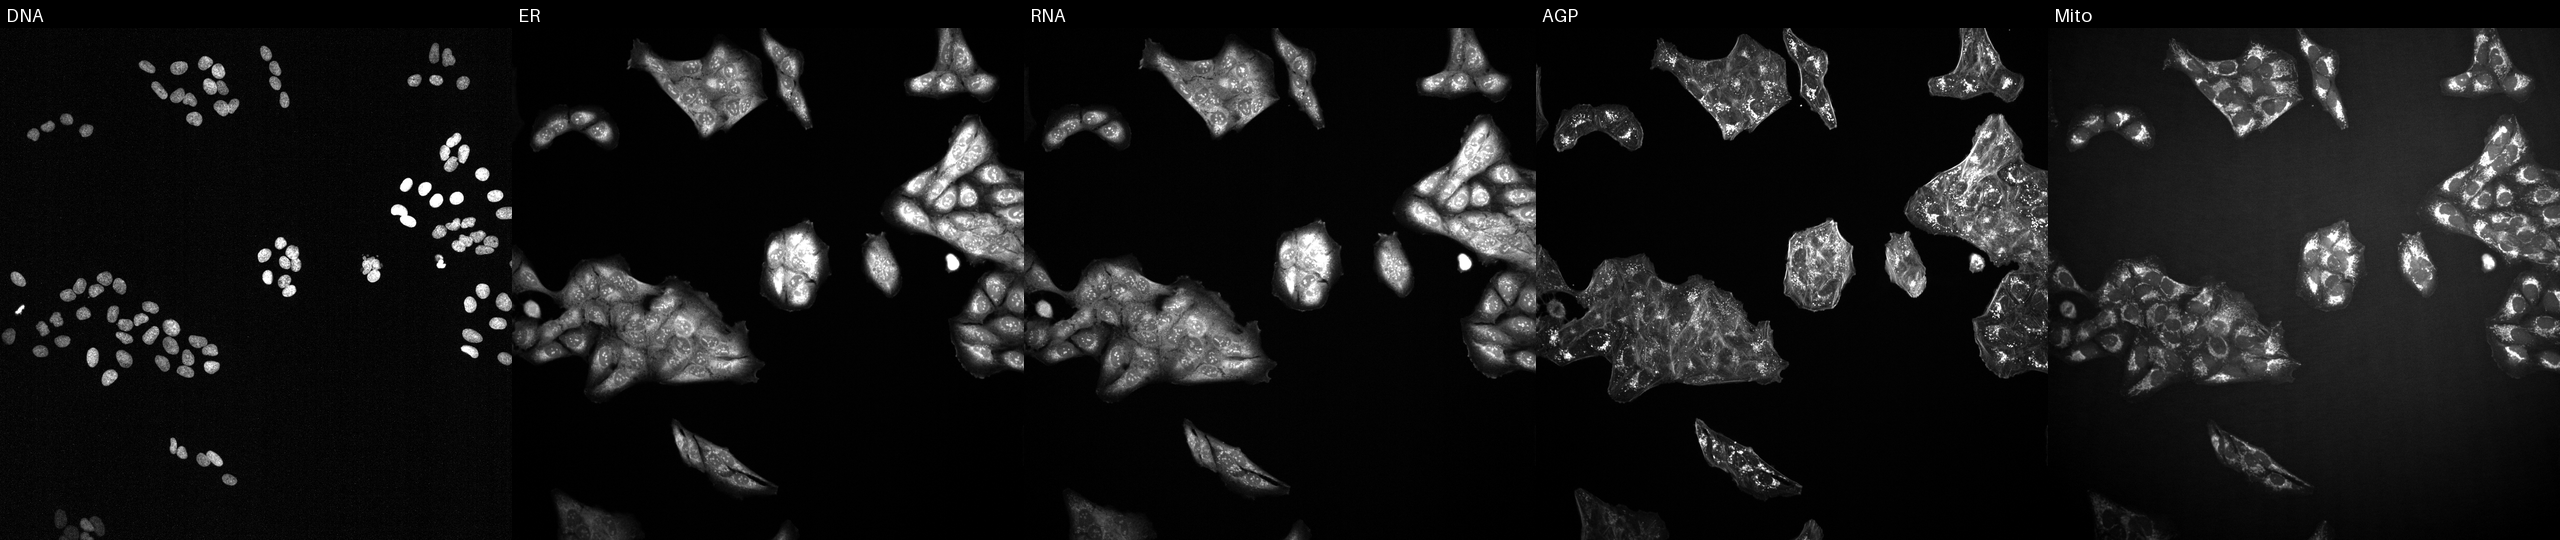
High-content fluorescence microscopy (Cell Painting). Cell line: U2OS. Perturbation: perturbed with a small-molecule compound (InChIKey CYYNMPPFEJPBJD-UHFFFAOYSA-N) [SMILES: CC1(N2CCC(n3c(C4CCCNC4)nc4ccccc43)CC2)CCCCCCC1] (JUMP id JCP2022_014367). Channels (left→right): DNA (nuclei); ER (endoplasmic reticulum); RNA (nucleoli and cytoplasmic RNA); AGP (actin cytoskeleton, Golgi, and plasma membrane); Mito (mitochondria).